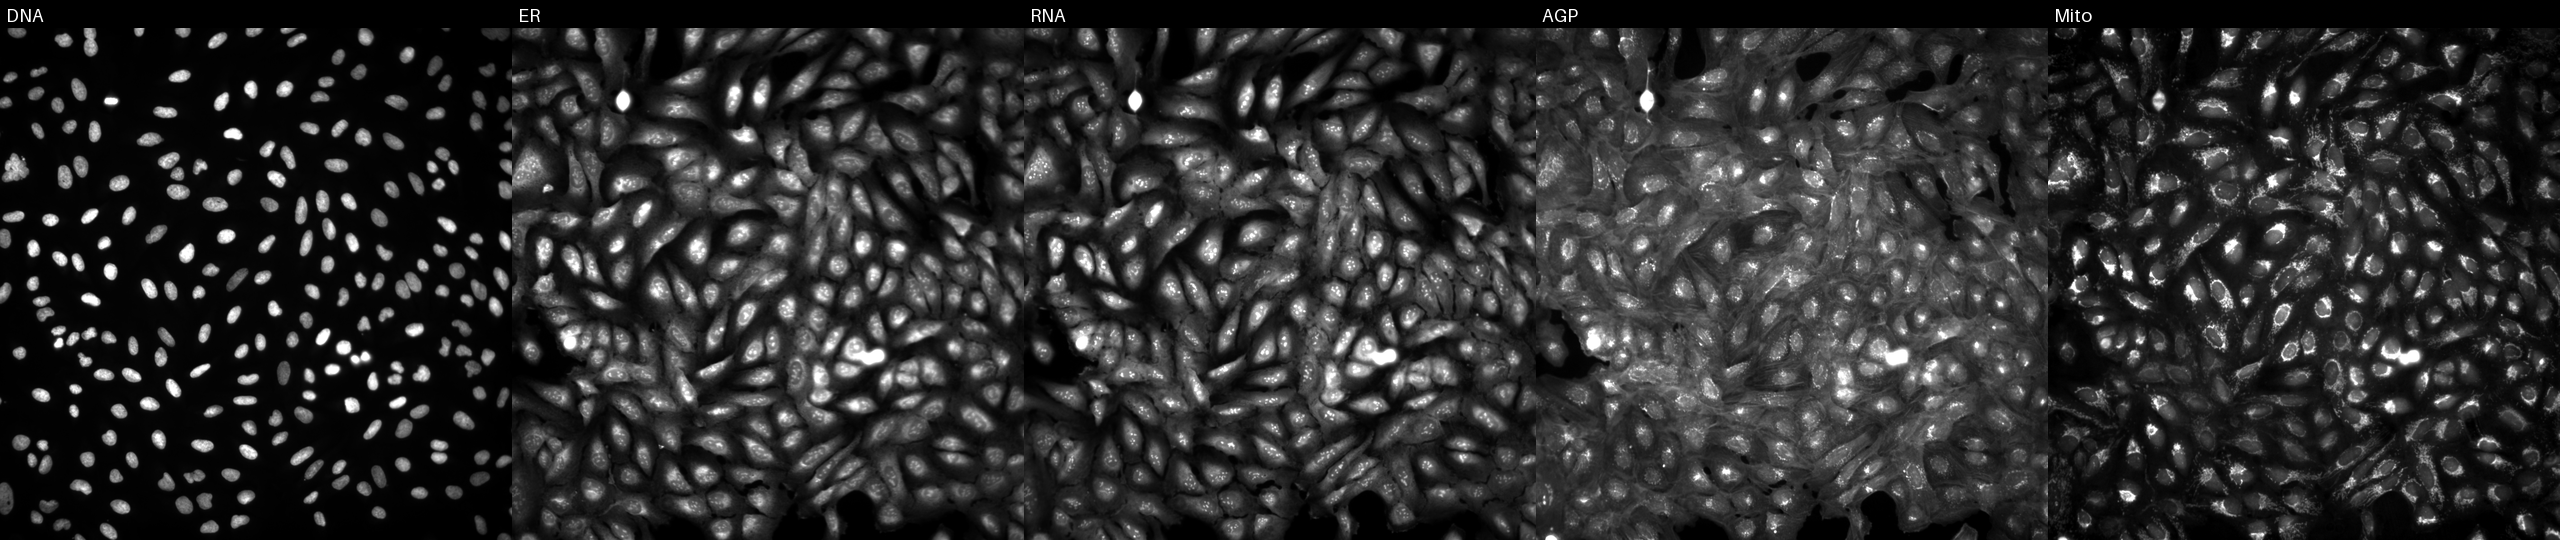
High-content fluorescence microscopy (Cell Painting). Cell line: U2OS. Perturbation: untreated (empty-well control) (JUMP id JCP2022_999999). The five panels, left to right, show Hoechst 33342, concanavalin A, SYTO 14, phalloidin and WGA, MitoTracker.